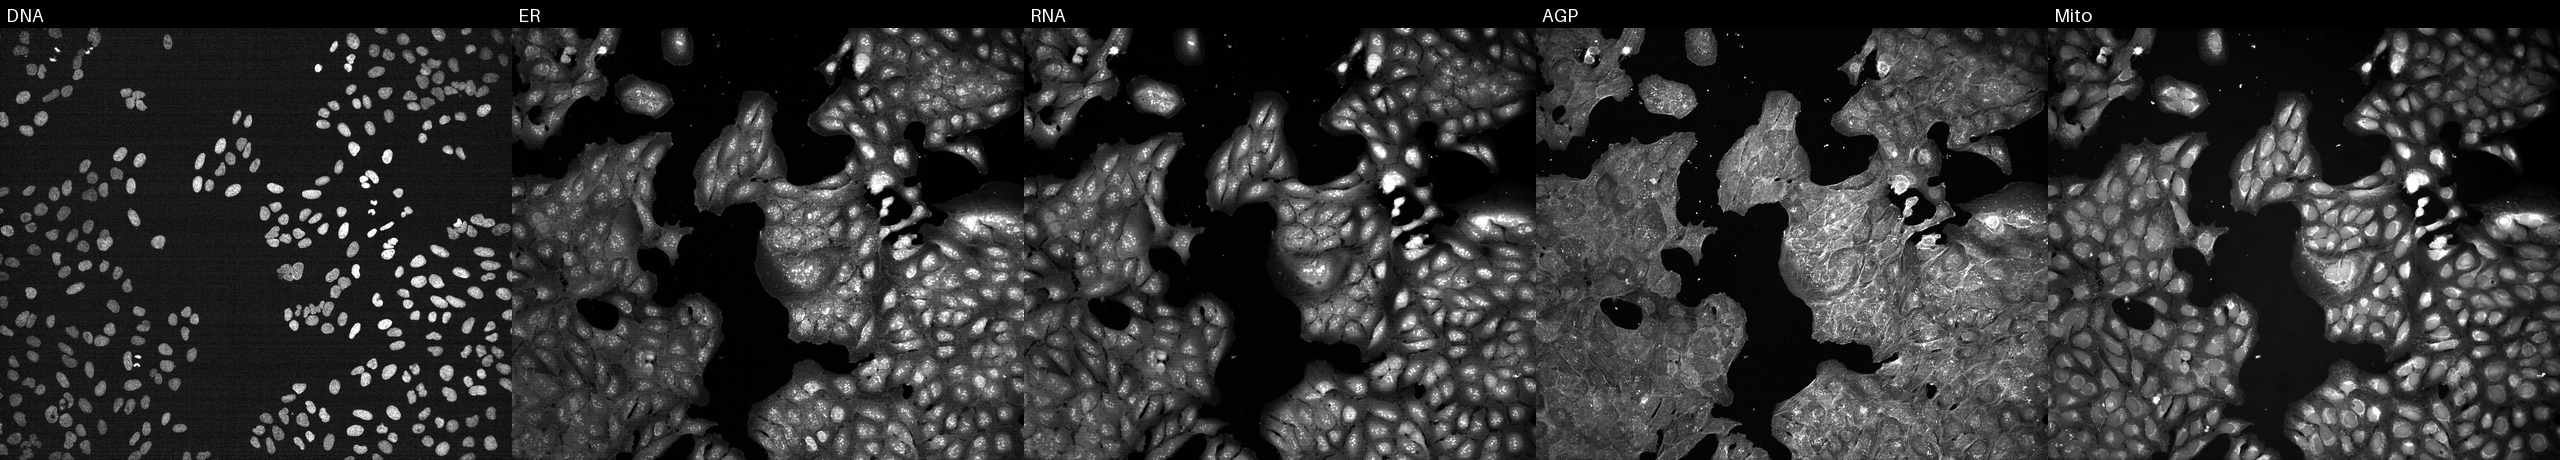
High-content fluorescence microscopy (Cell Painting). Cell line: U2OS. Perturbation: treated with DMSO vehicle only (negative control). From left to right: DNA (nuclei); ER (endoplasmic reticulum); RNA (nucleoli and cytoplasmic RNA); AGP (actin cytoskeleton, Golgi, and plasma membrane); Mito (mitochondria).